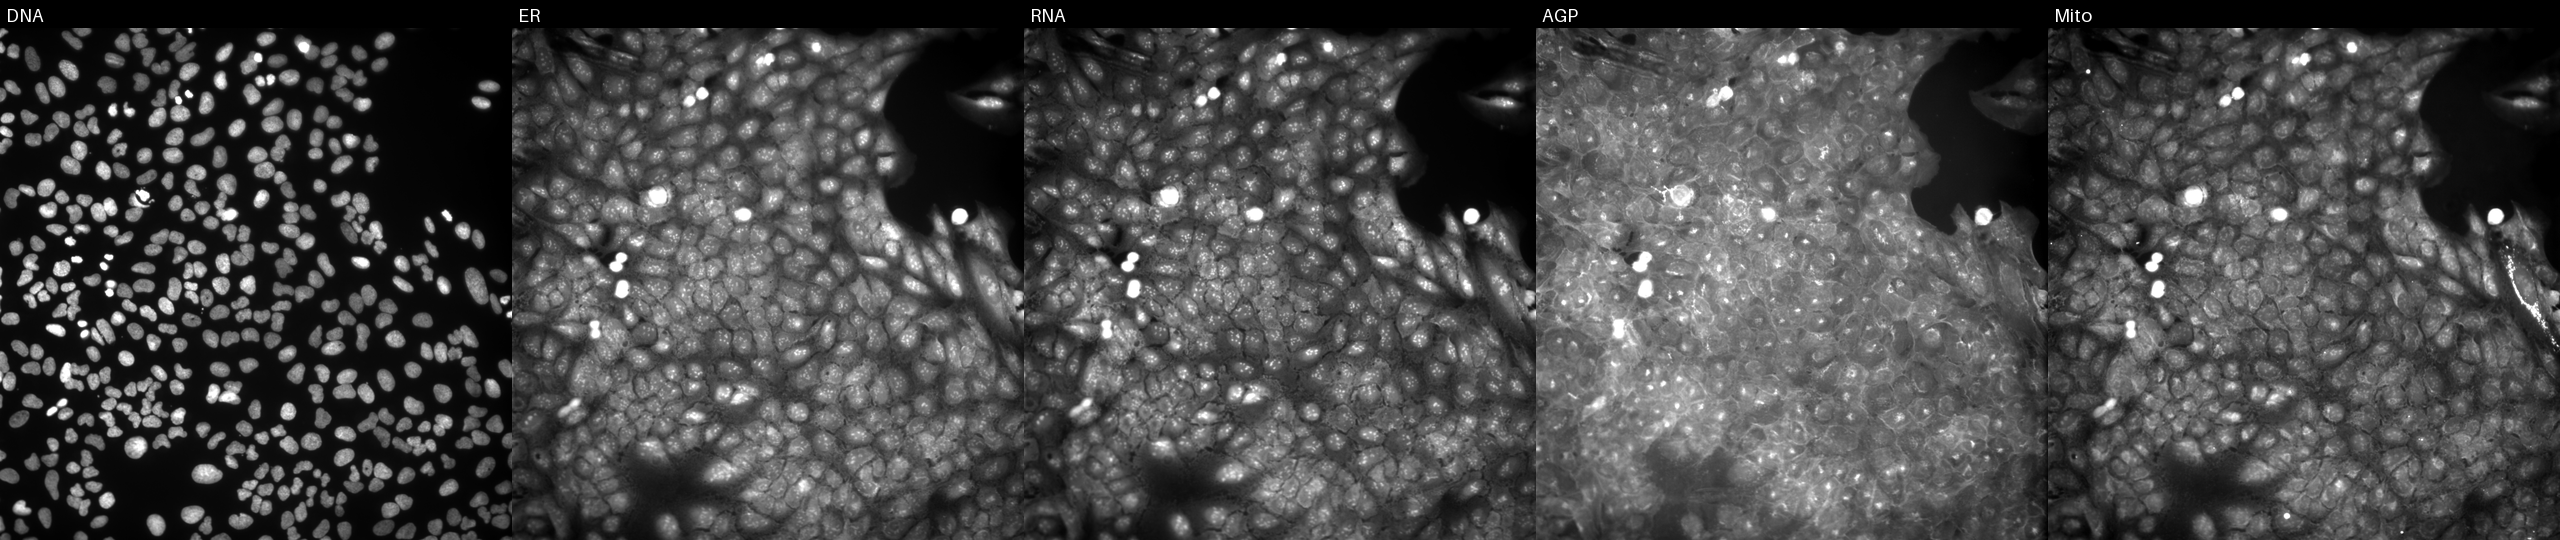
JUMP Cell Painting — COMPOUND plate. U2OS cells treated with a small-molecule compound (InChIKey REWWDXNOQSKTDQ-UHFFFAOYSA-N) [SMILES: COc1ccc(=NS(=O)(=O)c2ccc(NC(=O)c3ccccc3Br)cc2)[nH]n1] (JUMP id JCP2022_077915). Channels (left→right): Hoechst 33342, concanavalin A, SYTO 14, phalloidin and WGA, MitoTracker. Source 9, plate GR00003382, well AE12.